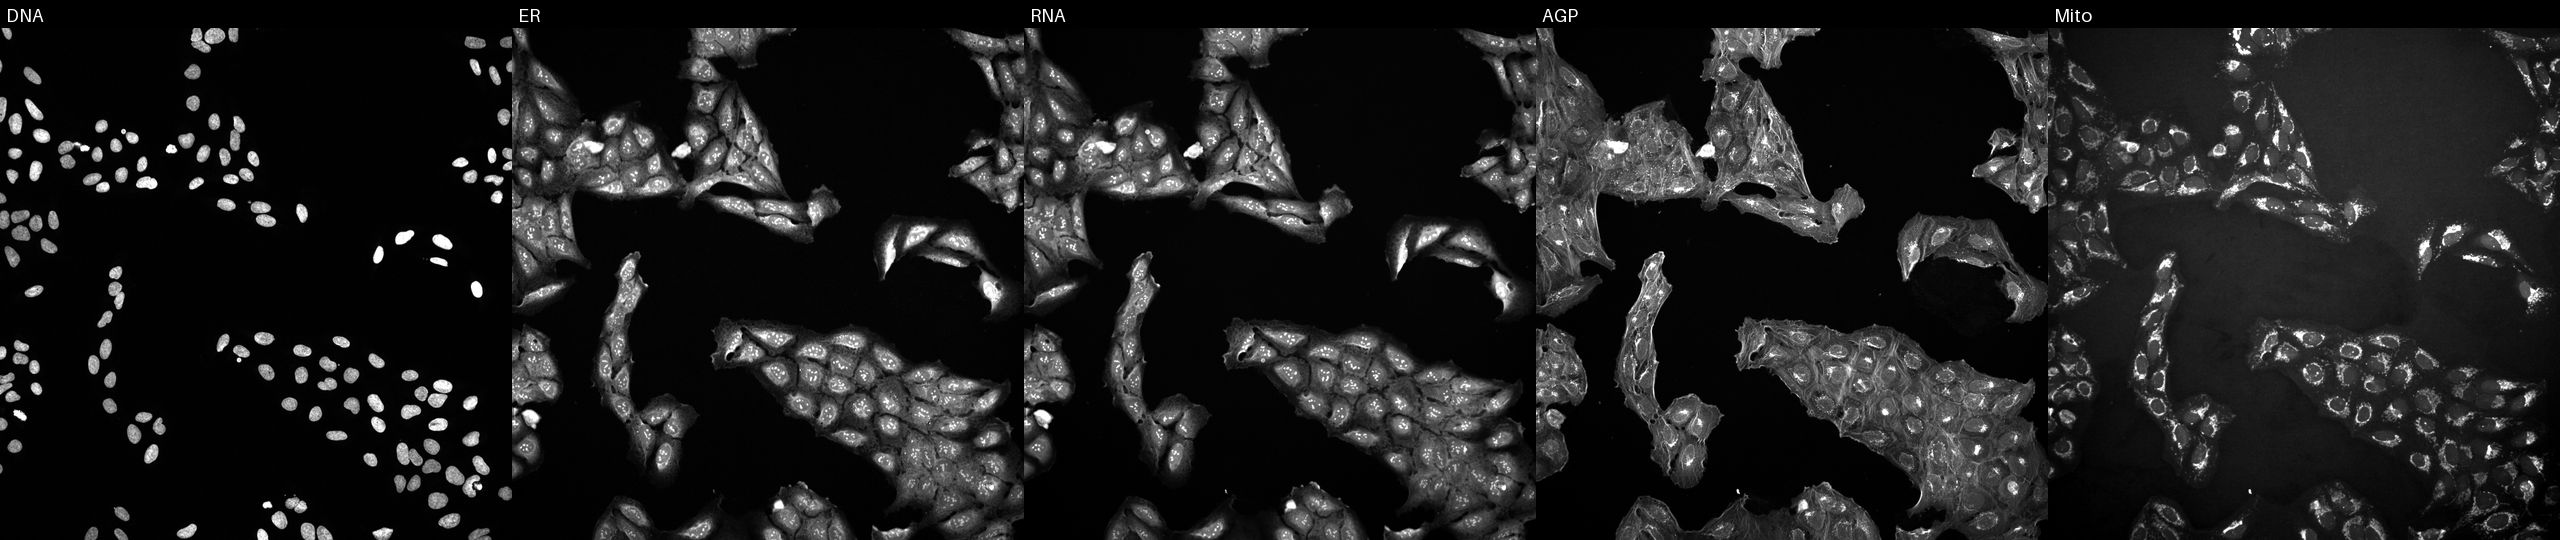
This image strip shows the five Cell Painting channels for a single field of U2OS cells exposed to a small-molecule compound (InChIKey UUTVICKSMSDFNJ-UHFFFAOYSA-N). The five panels, left to right, show Hoechst 33342, concanavalin A, SYTO 14, phalloidin and WGA, MitoTracker.